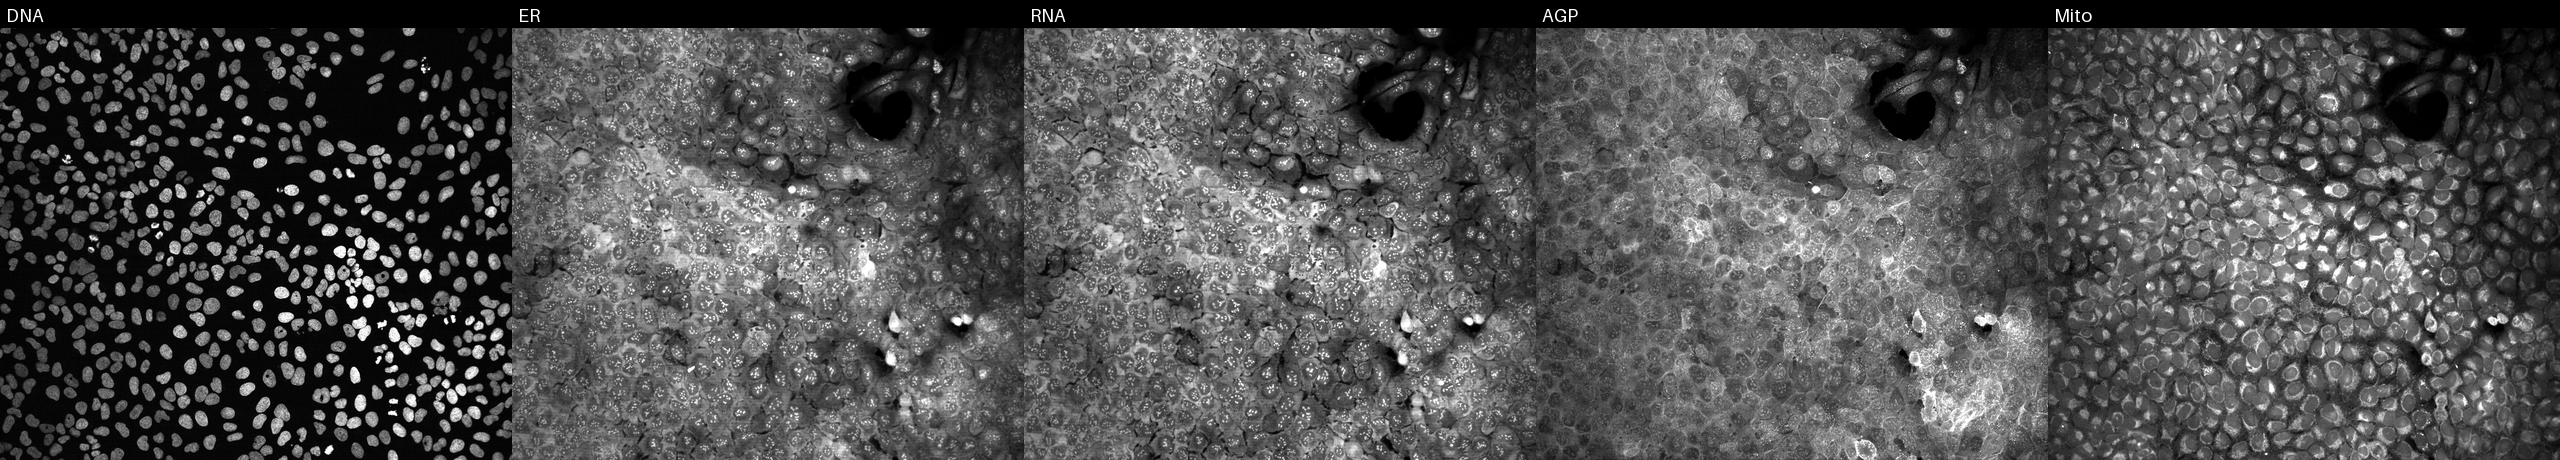
High-content fluorescence microscopy (Cell Painting). Cell line: U2OS. Perturbation: with no CRISPR guide (negative control). The five panels, left to right, show DNA, ER, RNA, AGP, and Mito. Source 13, plate CP-CC9-R5-01, well N02.